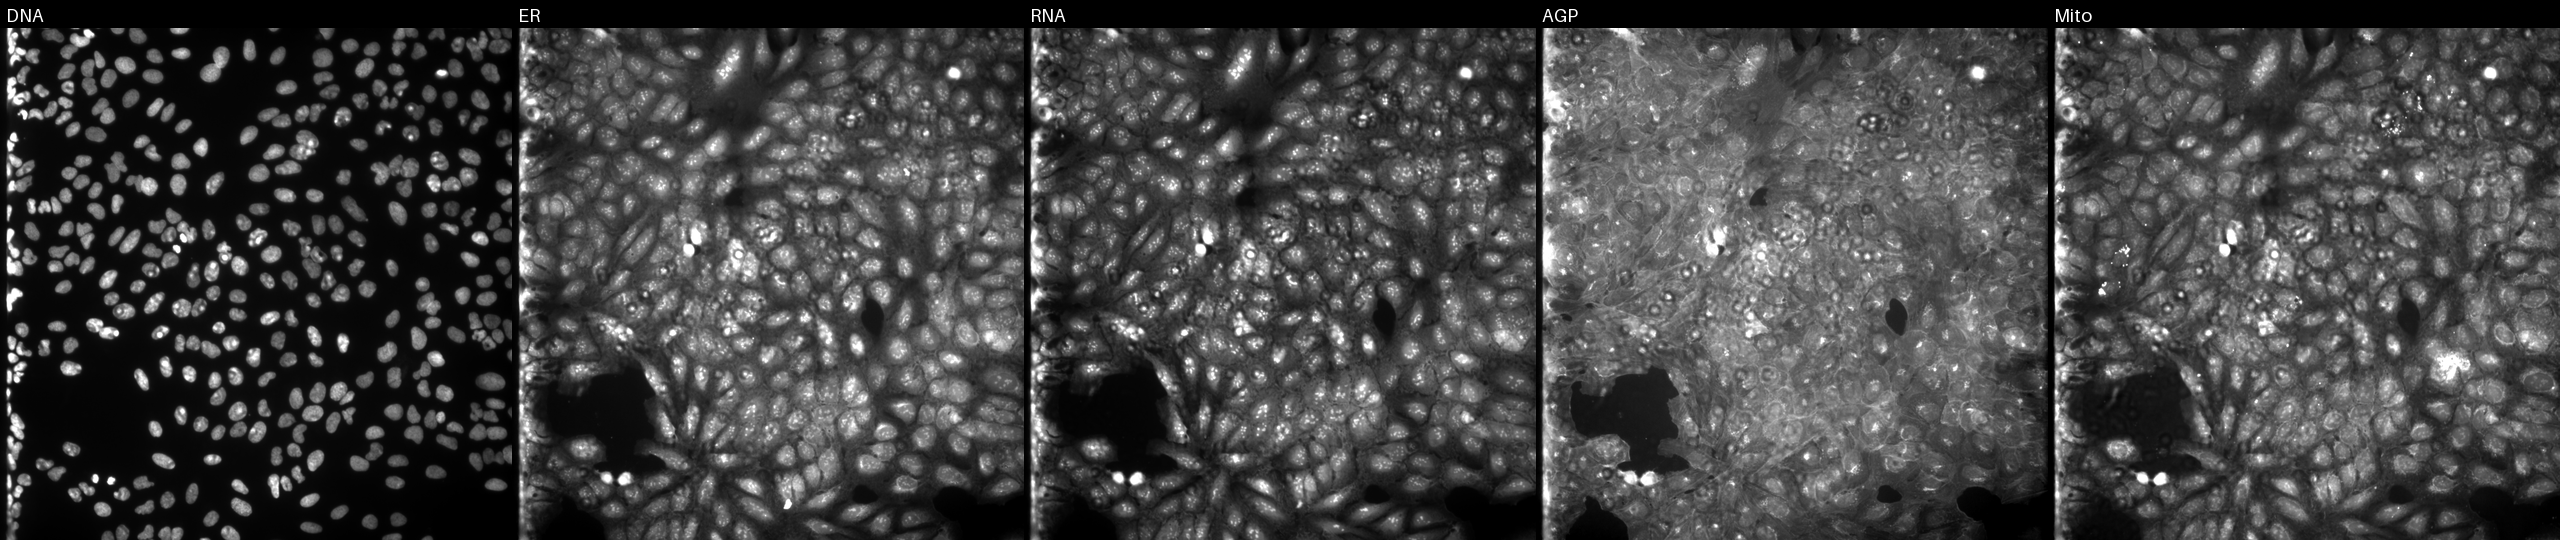
U2OS cells, Cell Painting assay, treated with a small-molecule compound (JUMP id JCP2022_015218). The five panels, left to right, show DNA, ER, RNA, AGP, and Mito. Each panel is percentile-stretched 16-bit fluorescence. Source 9, plate GR00003382, well C18.